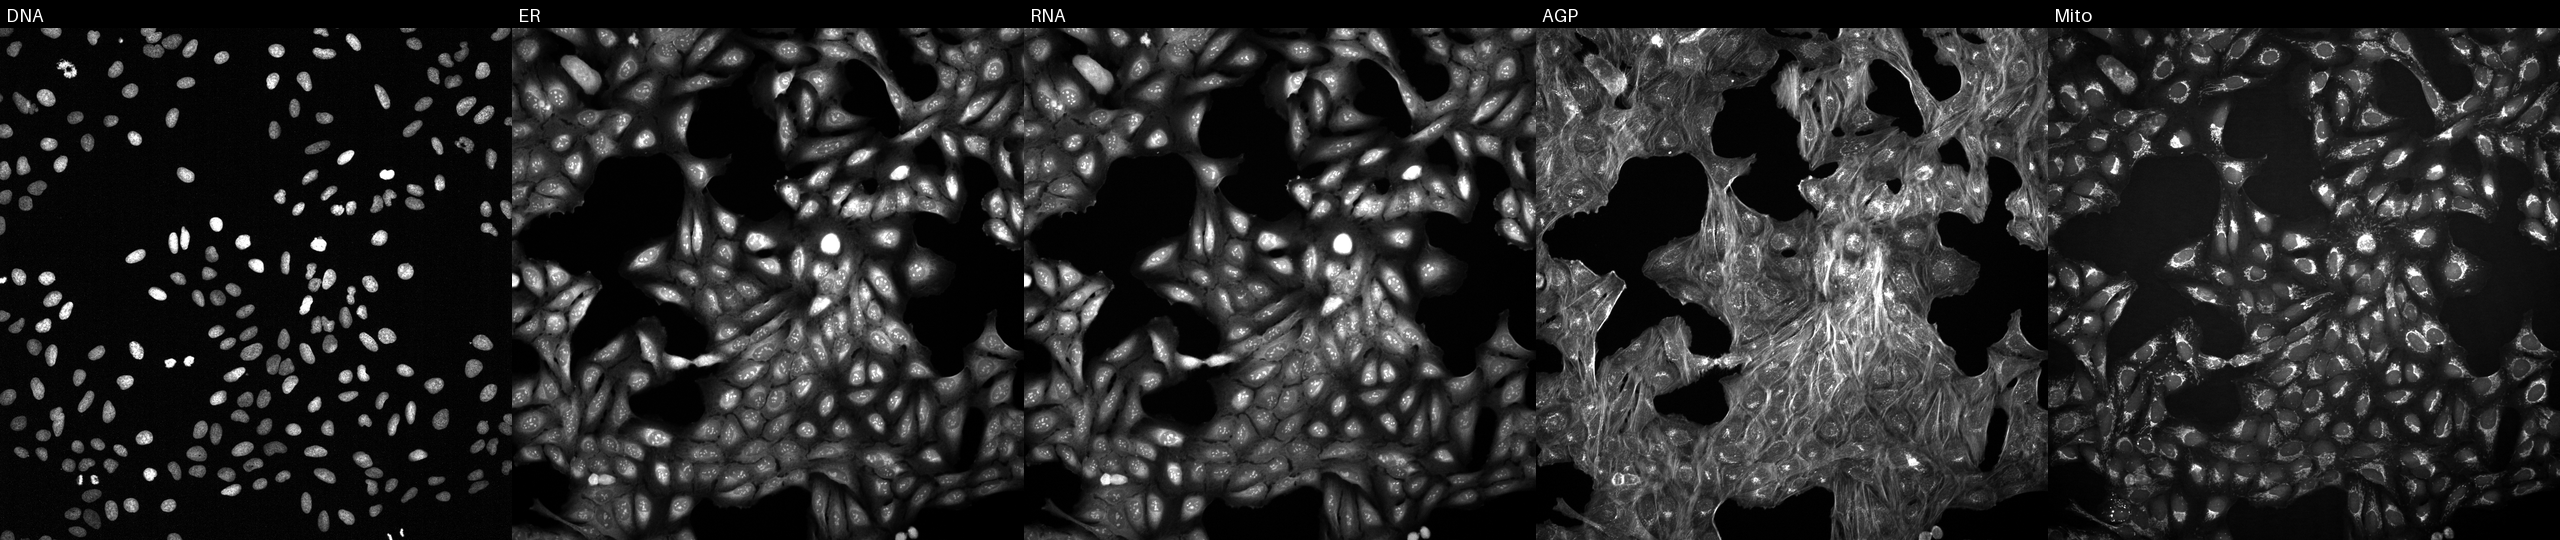
High-content fluorescence microscopy (Cell Painting). Cell line: U2OS. Perturbation: treated with DMSO vehicle only (negative control) (JUMP id JCP2022_033924). Channels (left→right): DNA, ER, RNA, AGP, and Mito.